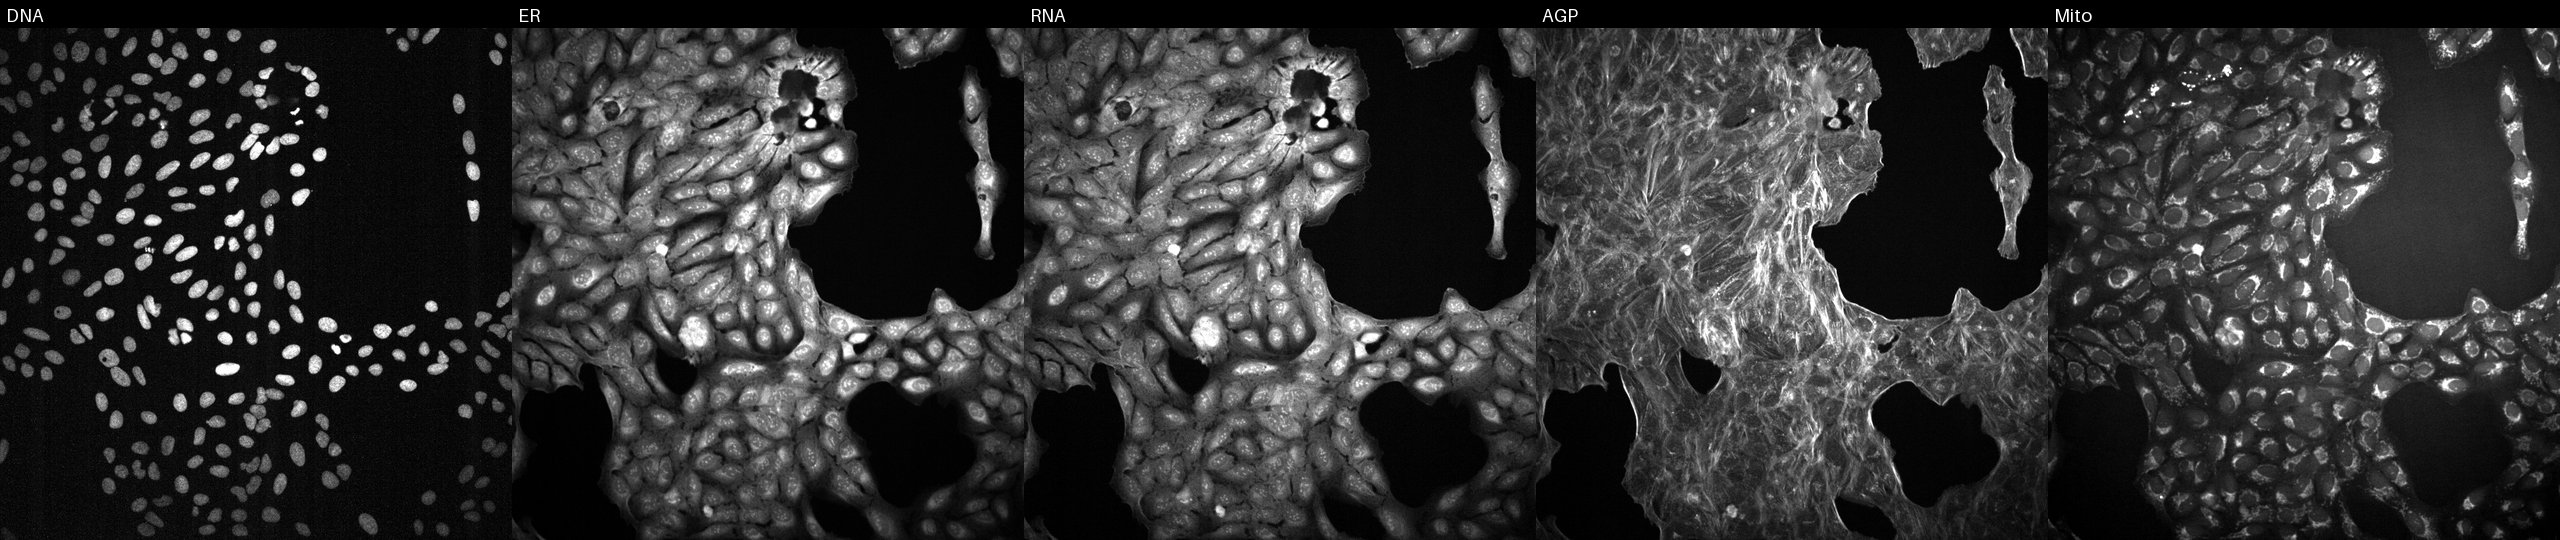
High-content fluorescence microscopy (Cell Painting). Cell line: U2OS. Perturbation: treated with a small-molecule compound [SMILES: C=c1[nH]c(=Cc2c(O)[nH]c3ccccc23)c(C)c1CCC(=O)O] (JUMP id JCP2022_026475). Channels (left→right): DNA, ER, RNA, AGP, and Mito.